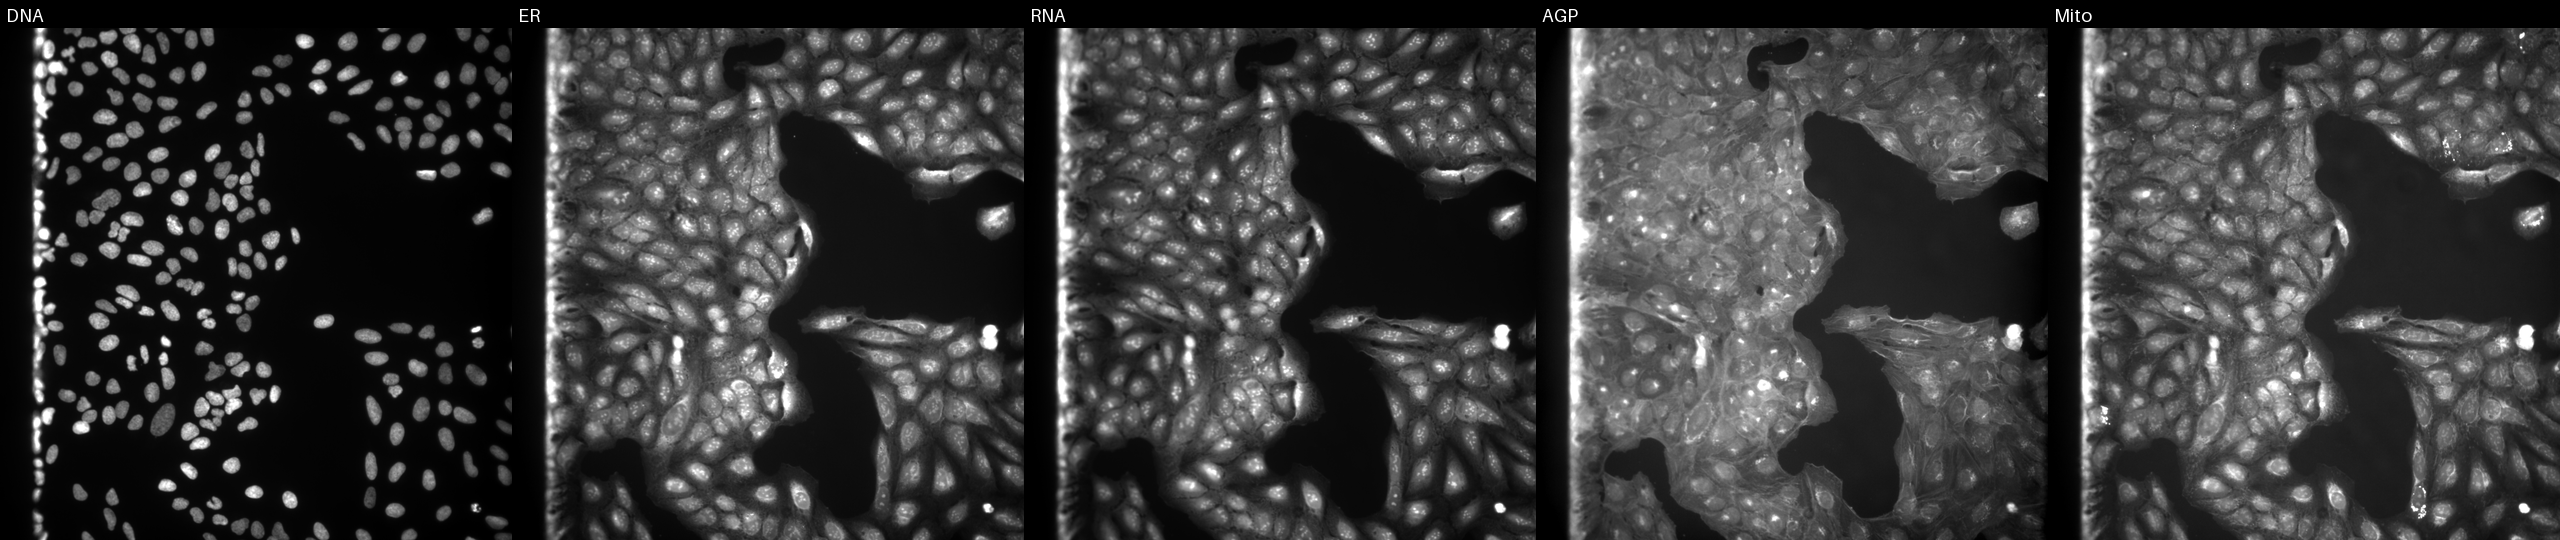
U2OS cells, Cell Painting assay, treated with a small-molecule compound (InChIKey LLQPZCHFHWGXRG-UHFFFAOYSA-N). The five panels, left to right, show Hoechst 33342, concanavalin A, SYTO 14, phalloidin and WGA, MitoTracker. Each panel is percentile-stretched 16-bit fluorescence. Source 9, plate GR00003382, well B07.